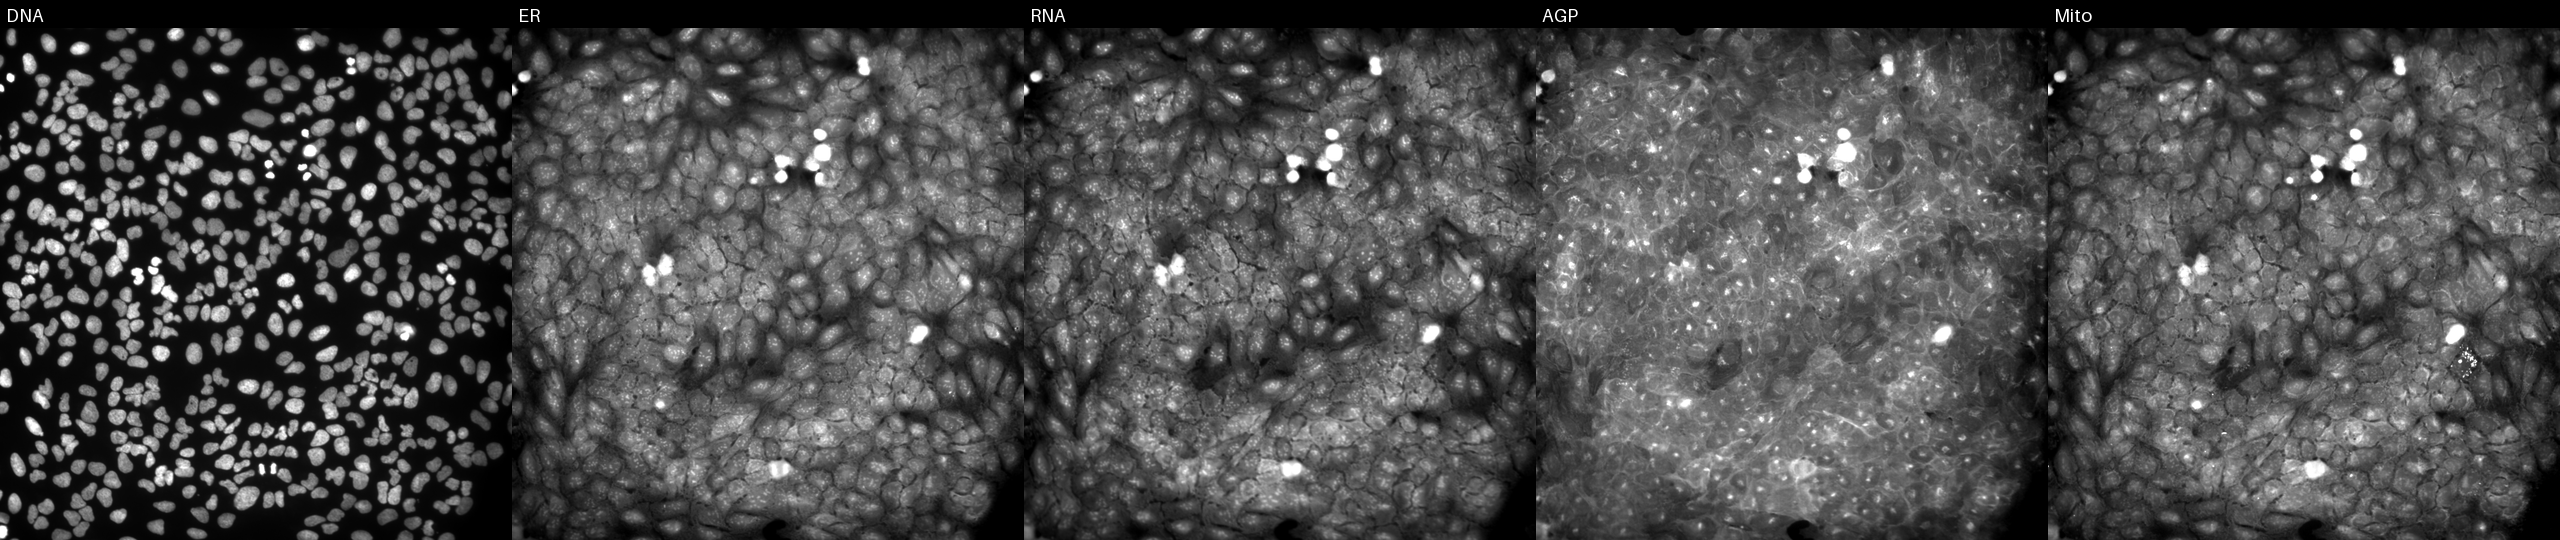
Five-channel Cell Painting image of U2OS cells treated with DMSO vehicle only (negative control). From left to right: DNA, ER, RNA, AGP, and Mito.